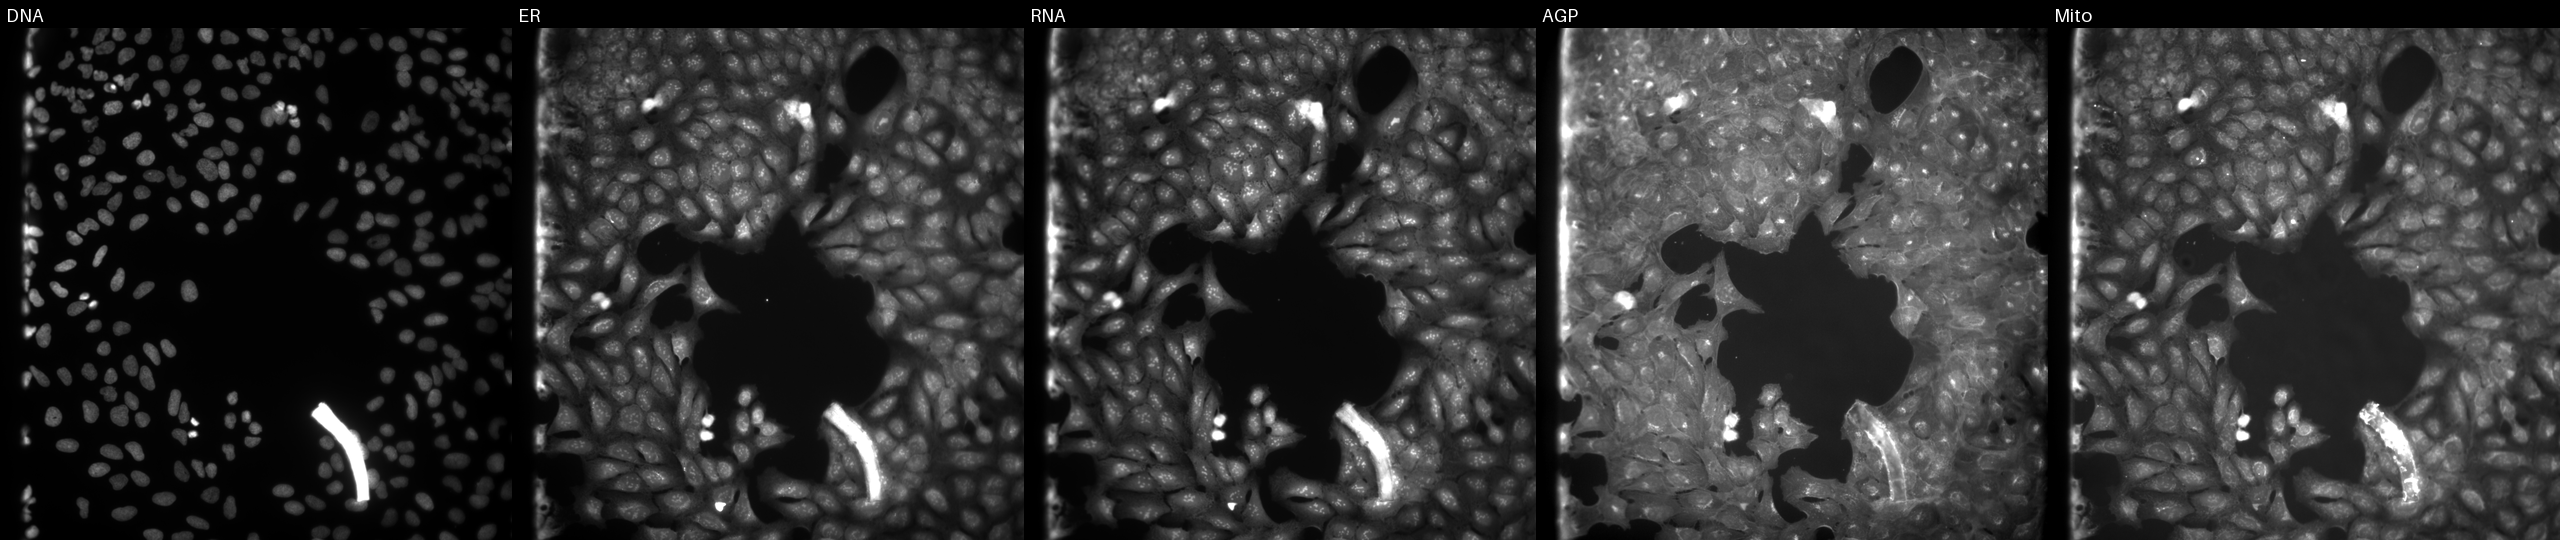
High-content fluorescence microscopy (Cell Painting). Cell line: U2OS. Perturbation: exposed to DMSO alone as a negative control. From left to right: Hoechst 33342, concanavalin A, SYTO 14, phalloidin and WGA, MitoTracker.